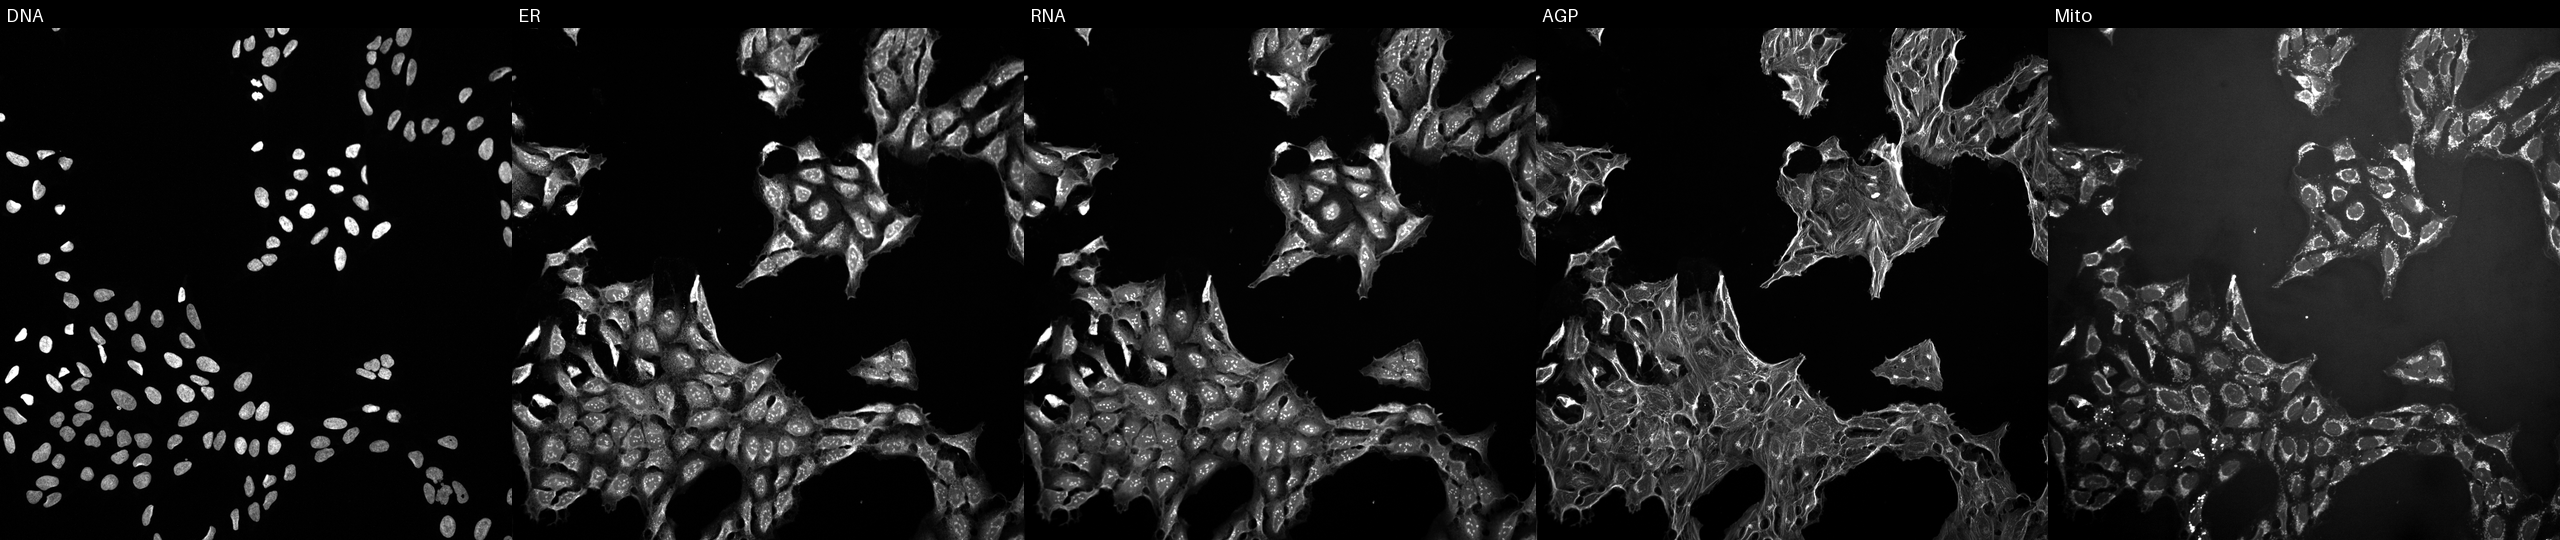
U2OS cells, Cell Painting assay, exposed to a small-molecule compound (JUMP id JCP2022_053626). Panels show, left to right, DNA (nuclei); ER (endoplasmic reticulum); RNA (nucleoli and cytoplasmic RNA); AGP (actin cytoskeleton, Golgi, and plasma membrane); Mito (mitochondria). Each panel is percentile-stretched 16-bit fluorescence. Source 10, plate Dest210726-160150, well O01.